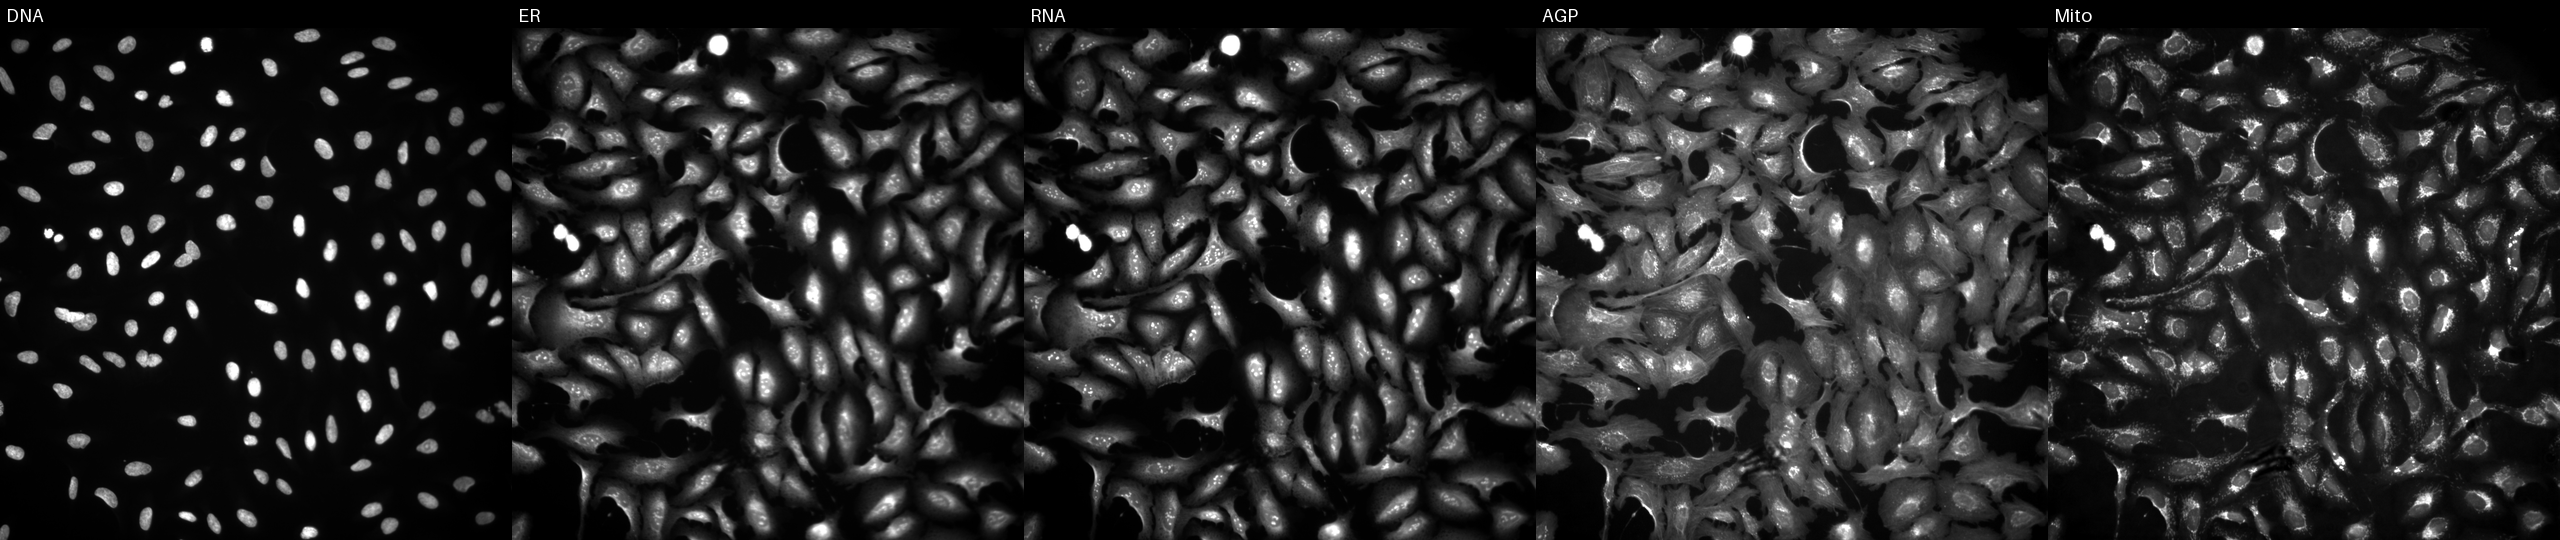
JUMP Cell Painting — ORF plate. U2OS cells transduced with an ORF construct for ARF6. The five panels, left to right, show DNA (nuclei); ER (endoplasmic reticulum); RNA (nucleoli and cytoplasmic RNA); AGP (actin cytoskeleton, Golgi, and plasma membrane); Mito (mitochondria).